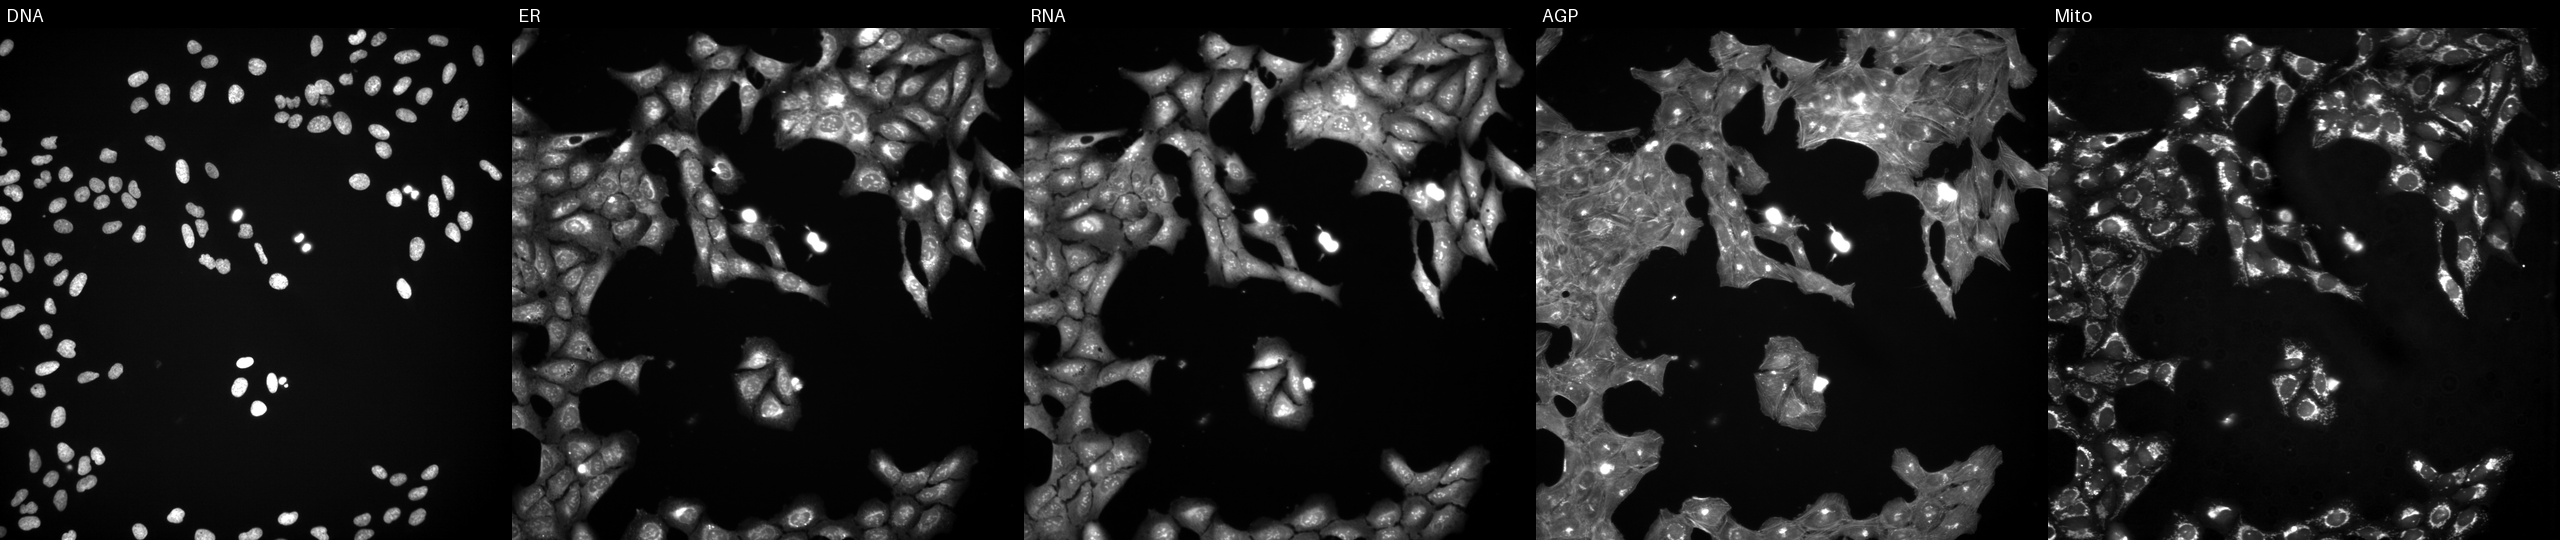
High-content fluorescence microscopy (Cell Painting). Cell line: U2OS. Perturbation: perturbed with a small-molecule compound (InChIKey PIWKPBJCKXDKJR-UHFFFAOYSA-N) (JUMP id JCP2022_068901). From left to right: DNA, ER, RNA, AGP, and Mito.